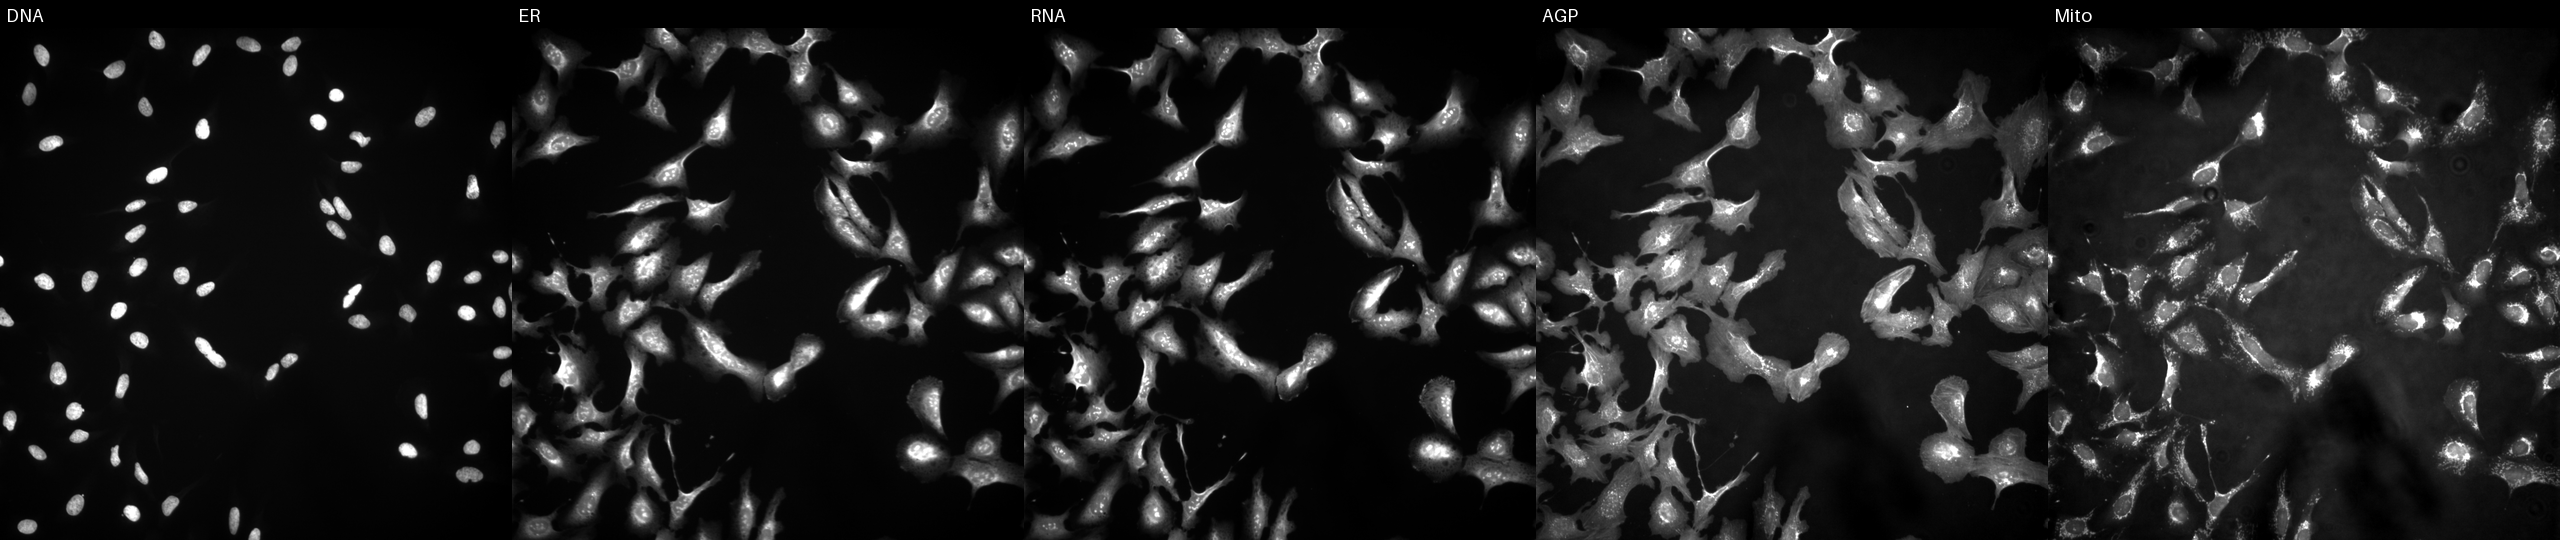
U2OS cells, Cell Painting assay, transduced with an ORF construct for NBPF15 (JUMP id JCP2022_909285). Panels show, left to right, DNA, ER, RNA, AGP, and Mito. Each panel is percentile-stretched 16-bit fluorescence.